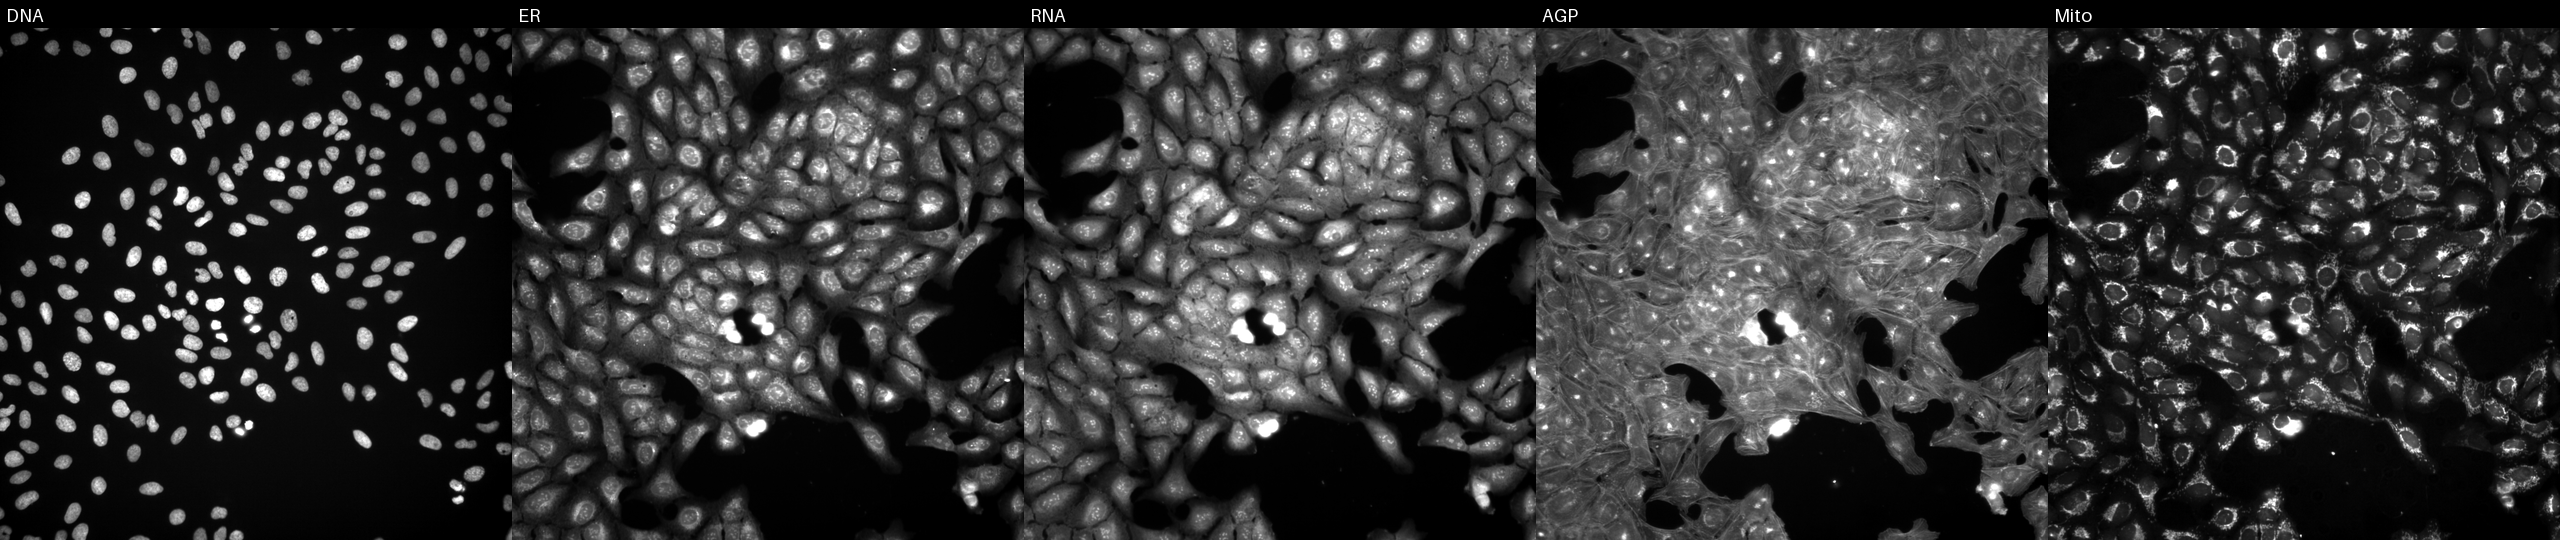
This image strip shows the five Cell Painting channels for a single field of U2OS cells treated with DMSO vehicle only (negative control) (JUMP id JCP2022_033924). Panels show, left to right, DNA (nuclei); ER (endoplasmic reticulum); RNA (nucleoli and cytoplasmic RNA); AGP (actin cytoskeleton, Golgi, and plasma membrane); Mito (mitochondria).